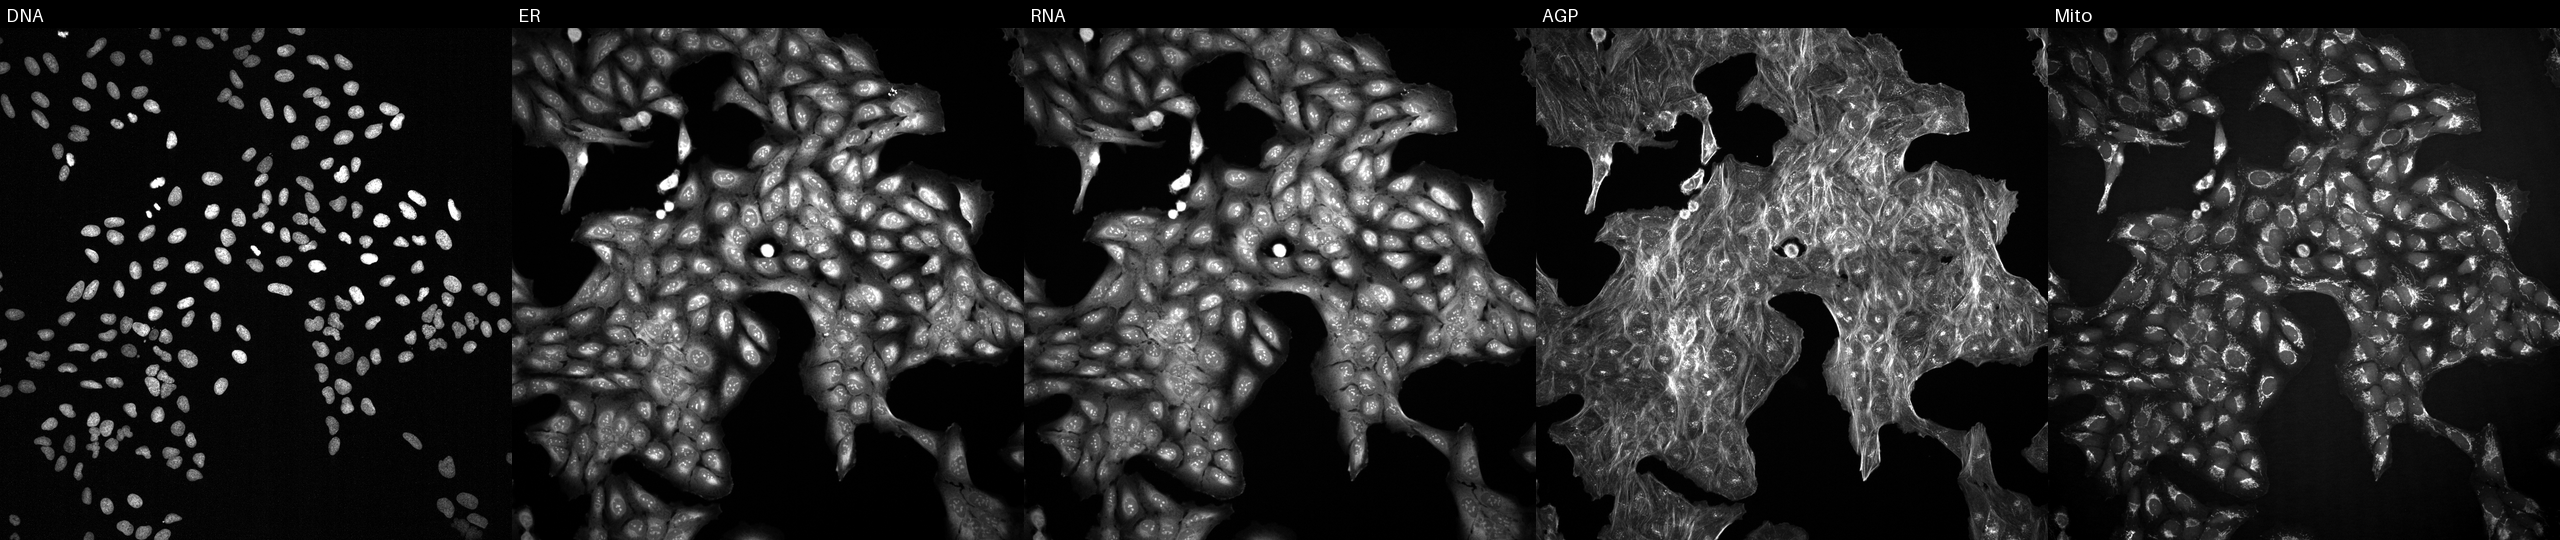
The five panels, left to right, show DNA (nuclei); ER (endoplasmic reticulum); RNA (nucleoli and cytoplasmic RNA); AGP (actin cytoskeleton, Golgi, and plasma membrane); Mito (mitochondria). U2OS osteosarcoma cells exposed to a small-molecule compound (InChIKey IFIUFCJFLGCQPH-UHFFFAOYSA-N). Cell Painting assay, JUMP-CP dataset.